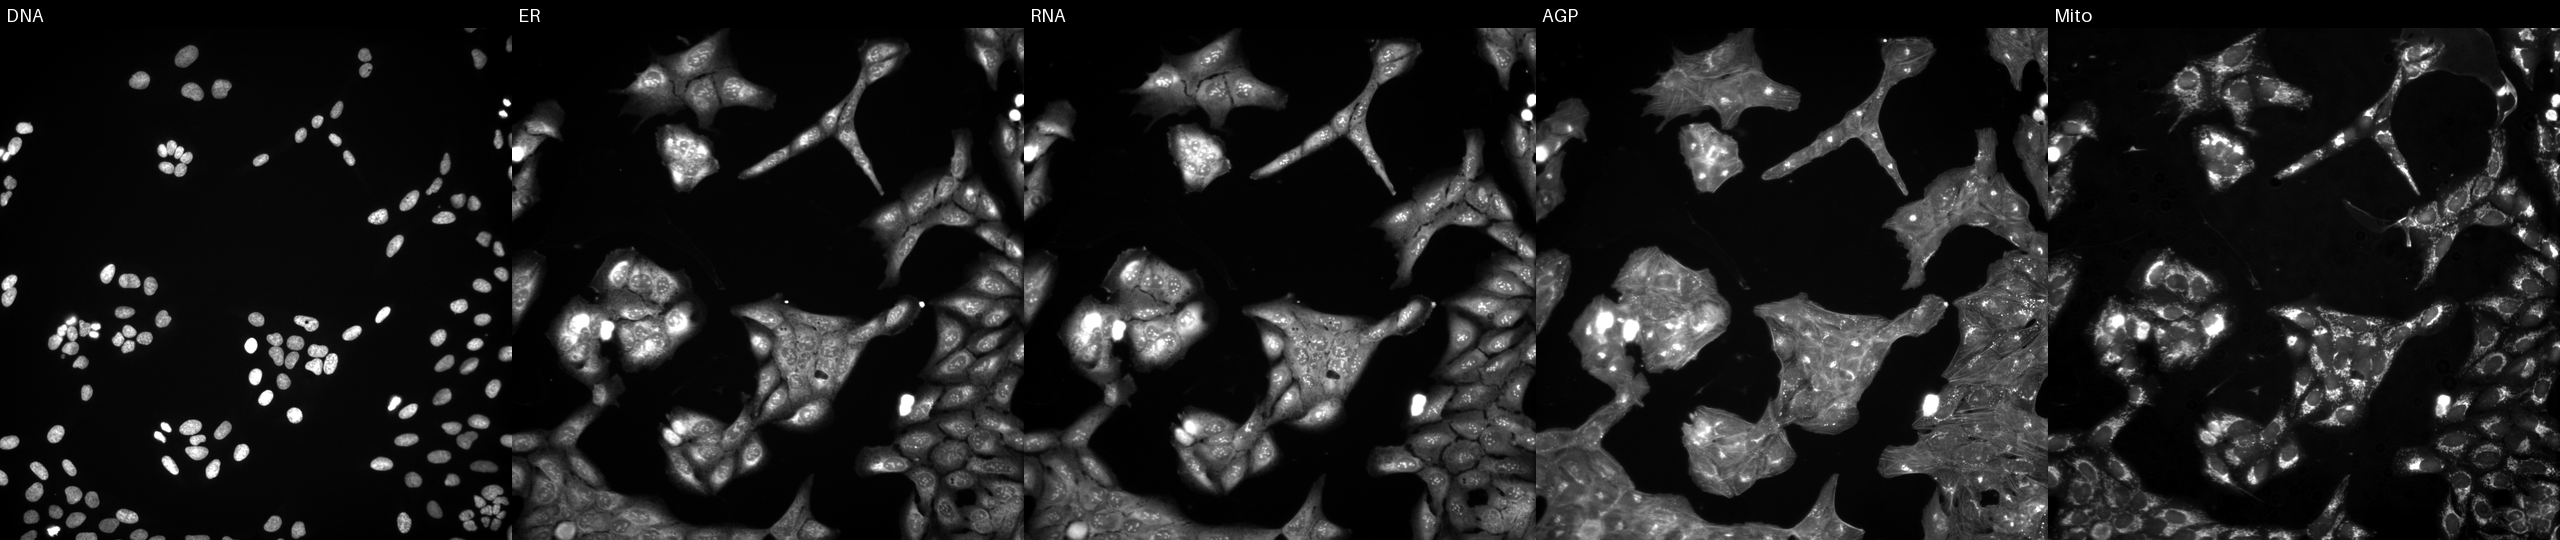
JUMP Cell Painting — TARGET2 plate. U2OS cells treated with a small-molecule compound [SMILES: CN(C)C(=O)C(CCN1CCC(O)(c2ccc(Cl)cc2)CC1)(c1ccccc1)c1ccccc1]. Panels show, left to right, Hoechst 33342, concanavalin A, SYTO 14, phalloidin and WGA, MitoTracker.